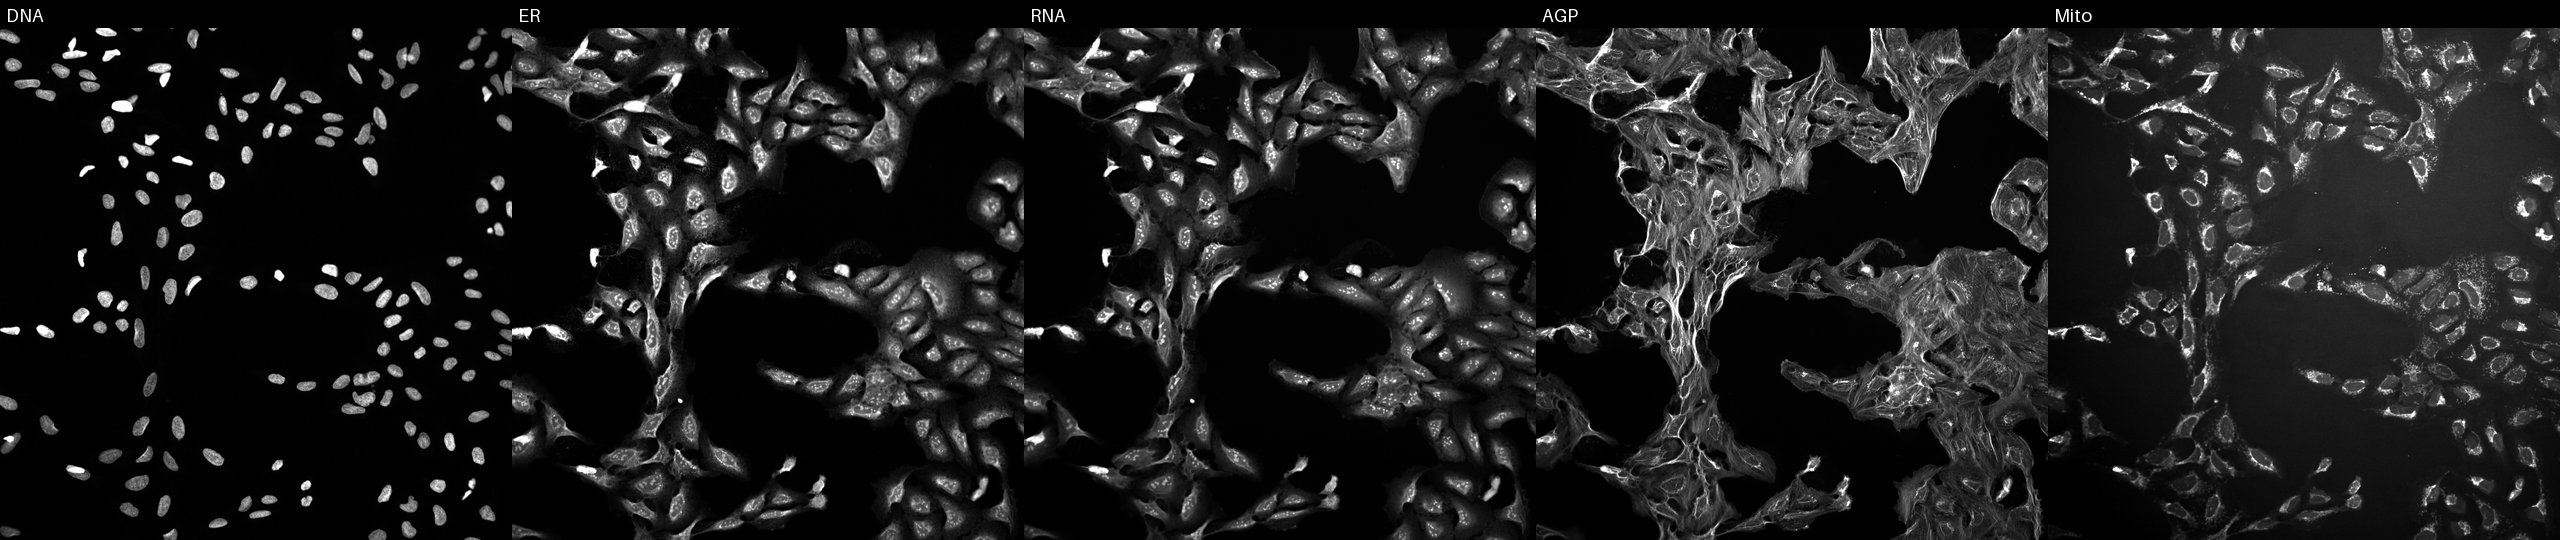
This image strip shows the five Cell Painting channels for a single field of U2OS cells perturbed with a small-molecule compound (JUMP id JCP2022_062326). Channels (left→right): Hoechst 33342, concanavalin A, SYTO 14, phalloidin and WGA, MitoTracker. Source 10, plate Dest210726-160150, well B16.